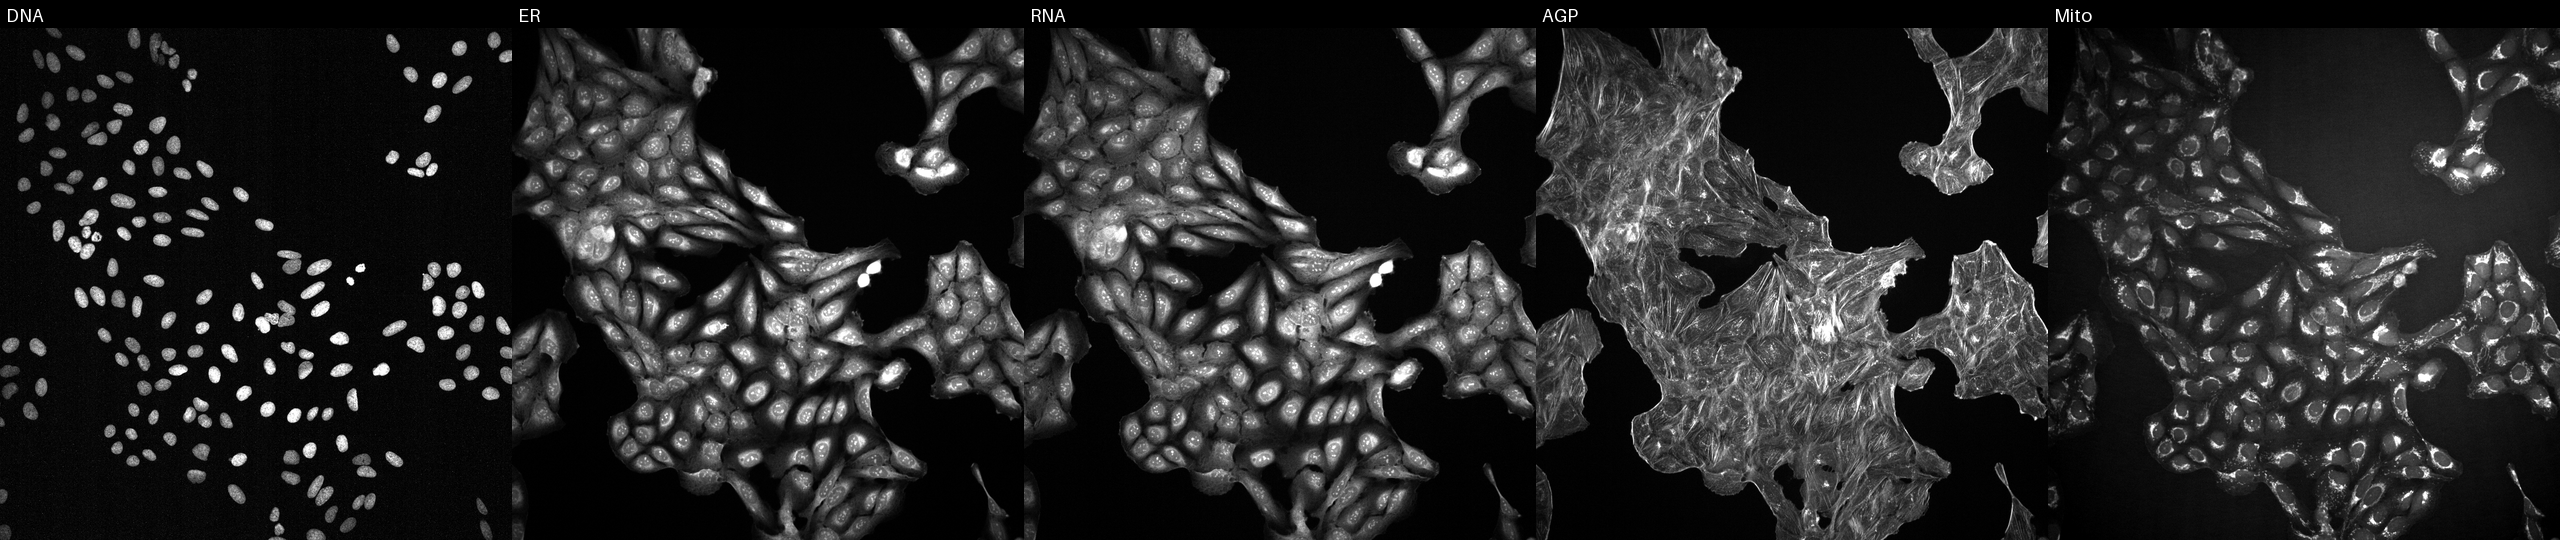
High-content fluorescence microscopy (Cell Painting). Cell line: U2OS. Perturbation: exposed to a small-molecule compound (InChIKey TXZPMHLMPKIUGK-UHFFFAOYSA-N) (JUMP id JCP2022_087474). Channels (left→right): DNA, ER, RNA, AGP, and Mito.